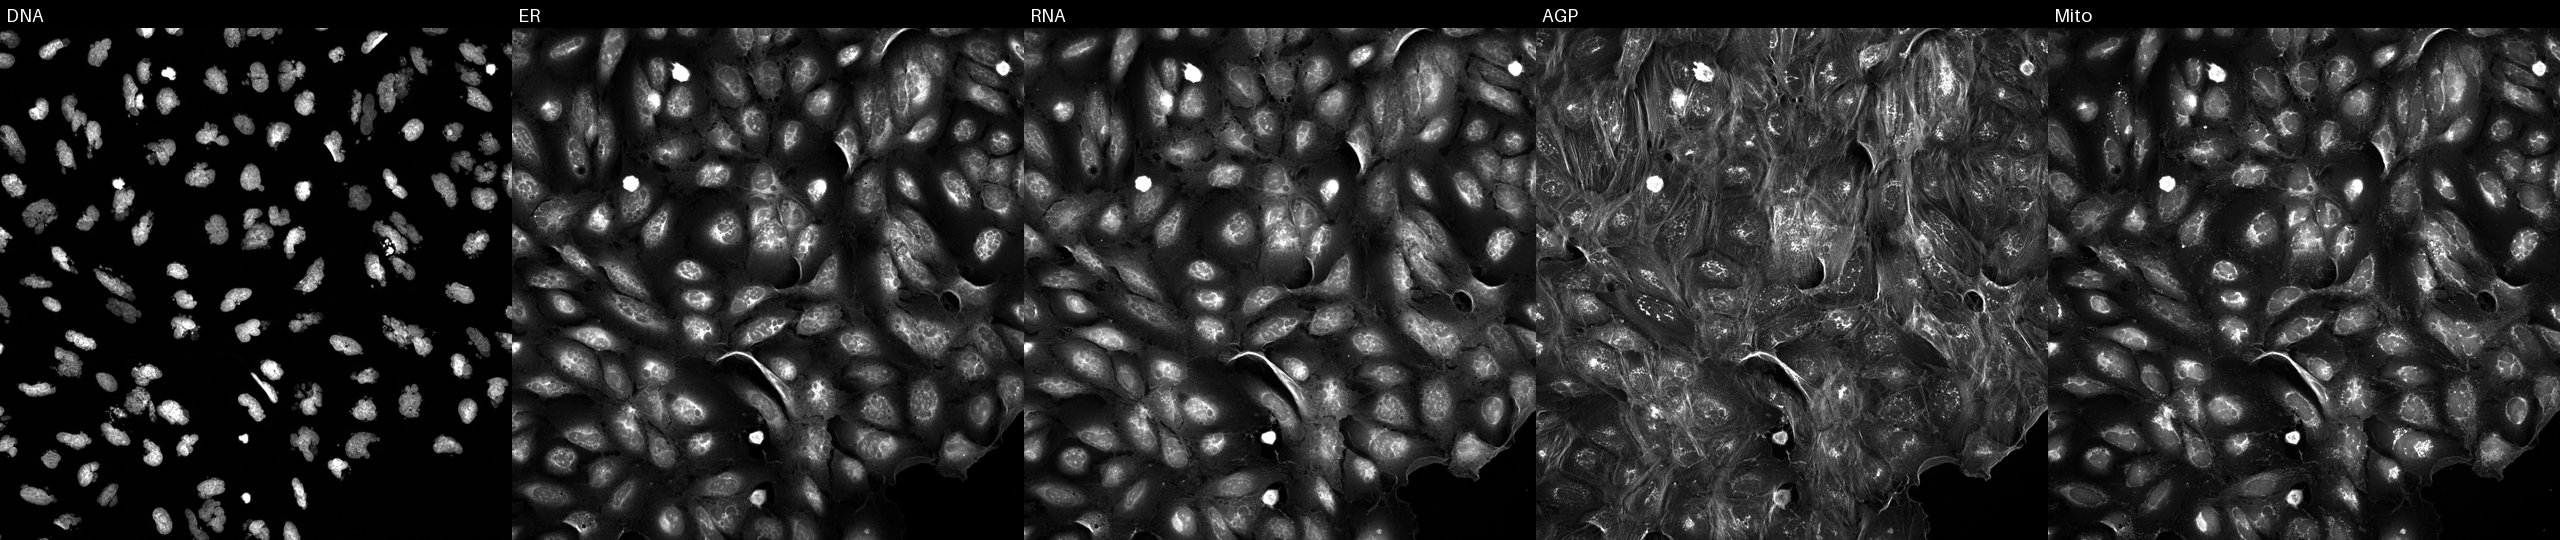
The five panels, left to right, show DNA, ER, RNA, AGP, and Mito. U2OS osteosarcoma cells treated with AMG900 (positive-control compound). Cell Painting assay, JUMP-CP dataset. Source 5, plate APTJUM105, well N24.